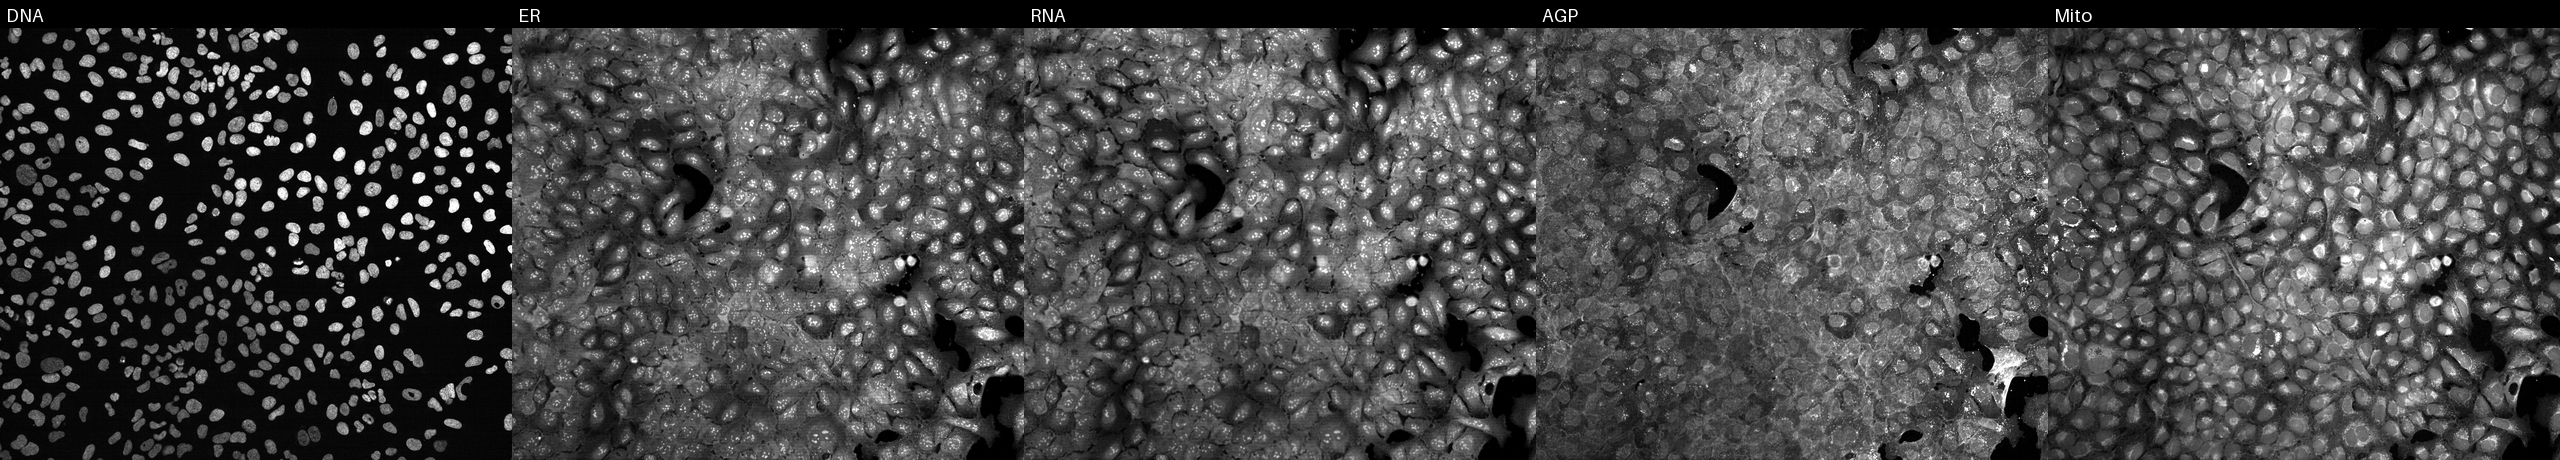
JUMP Cell Painting — CRISPR plate. U2OS cells with a non-targeting CRISPR guide (negative control). Panels show, left to right, DNA, ER, RNA, AGP, and Mito. Source 13, plate CP-CC9-R1-02, well D02.